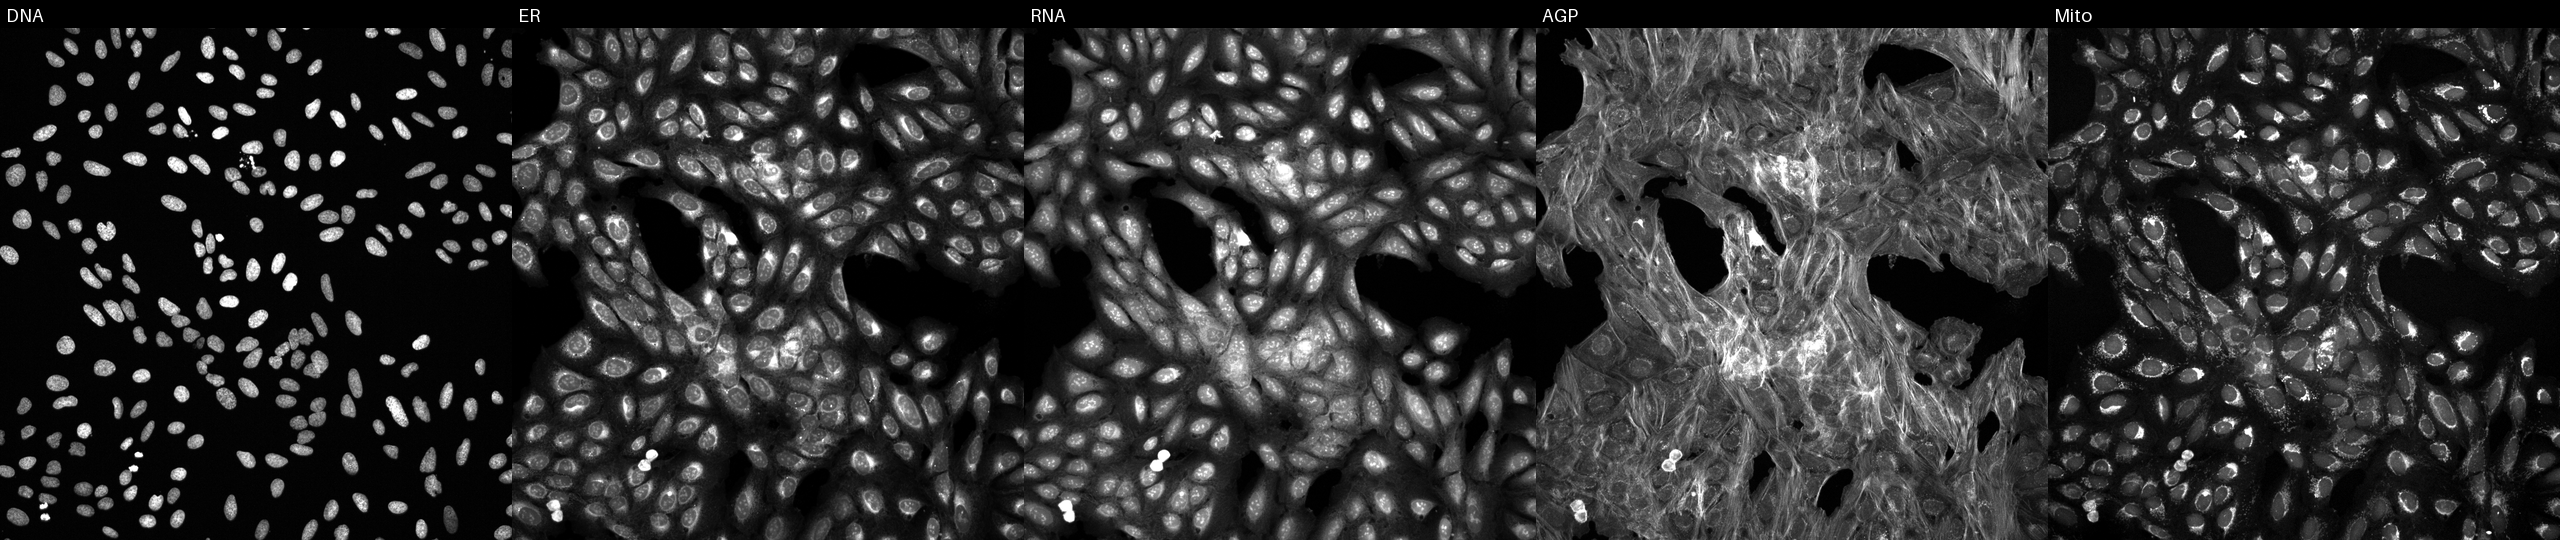
Panels show, left to right, DNA, ER, RNA, AGP, and Mito. U2OS osteosarcoma cells exposed to a small-molecule compound (InChIKey BMXMQILZSCNEEG-UHFFFAOYSA-N). Cell Painting assay, JUMP-CP dataset.